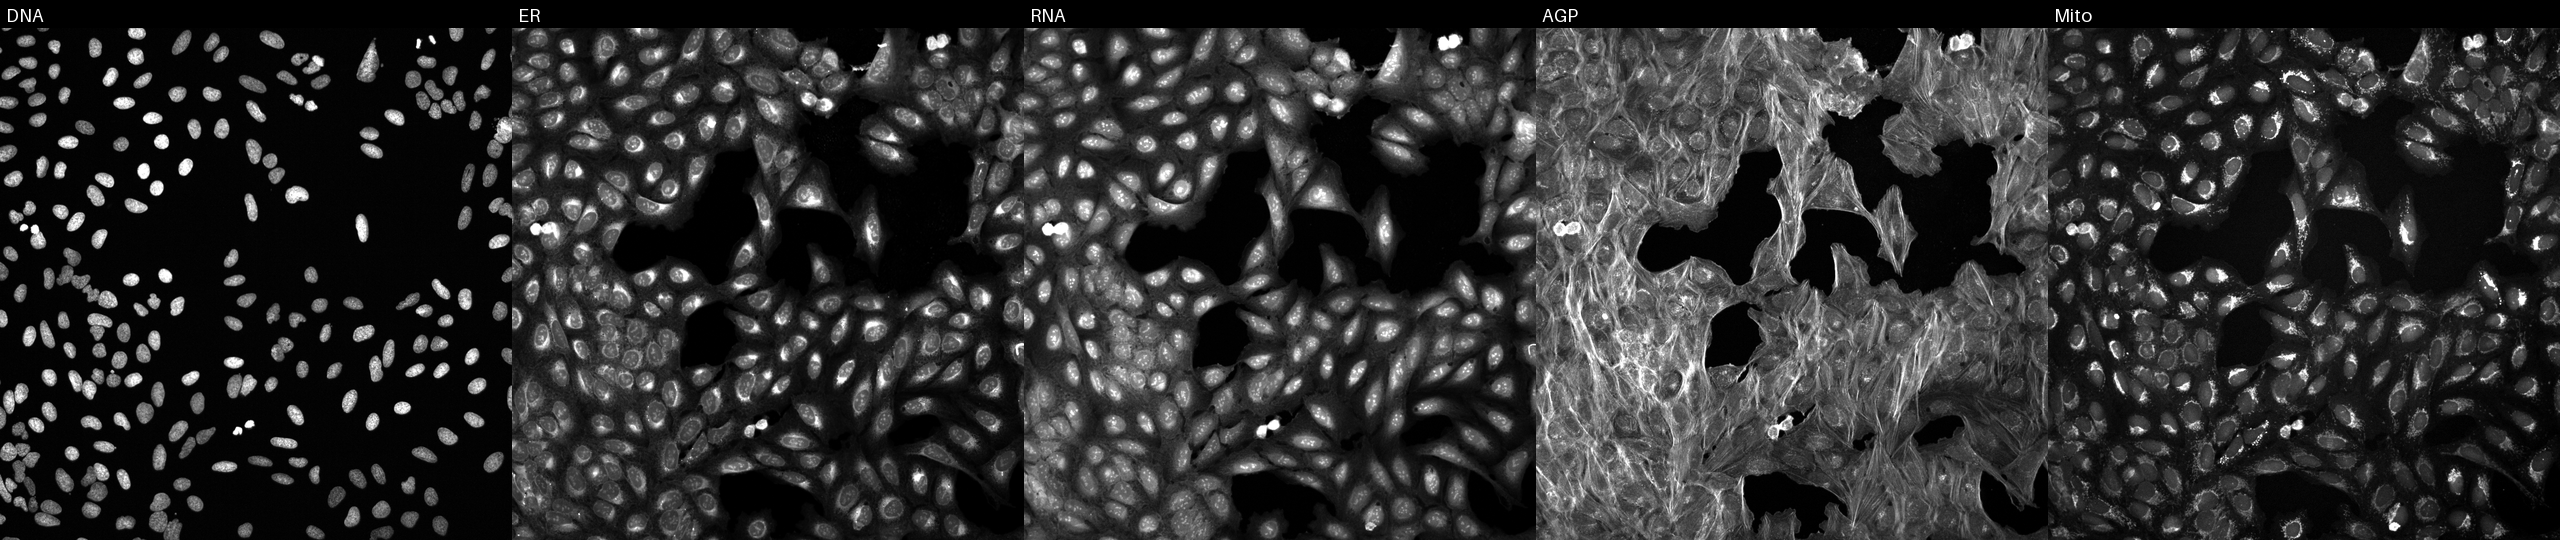
U2OS cells, Cell Painting assay, exposed to DMSO alone as a negative control. Panels show, left to right, DNA, ER, RNA, AGP, and Mito. Each panel is percentile-stretched 16-bit fluorescence.